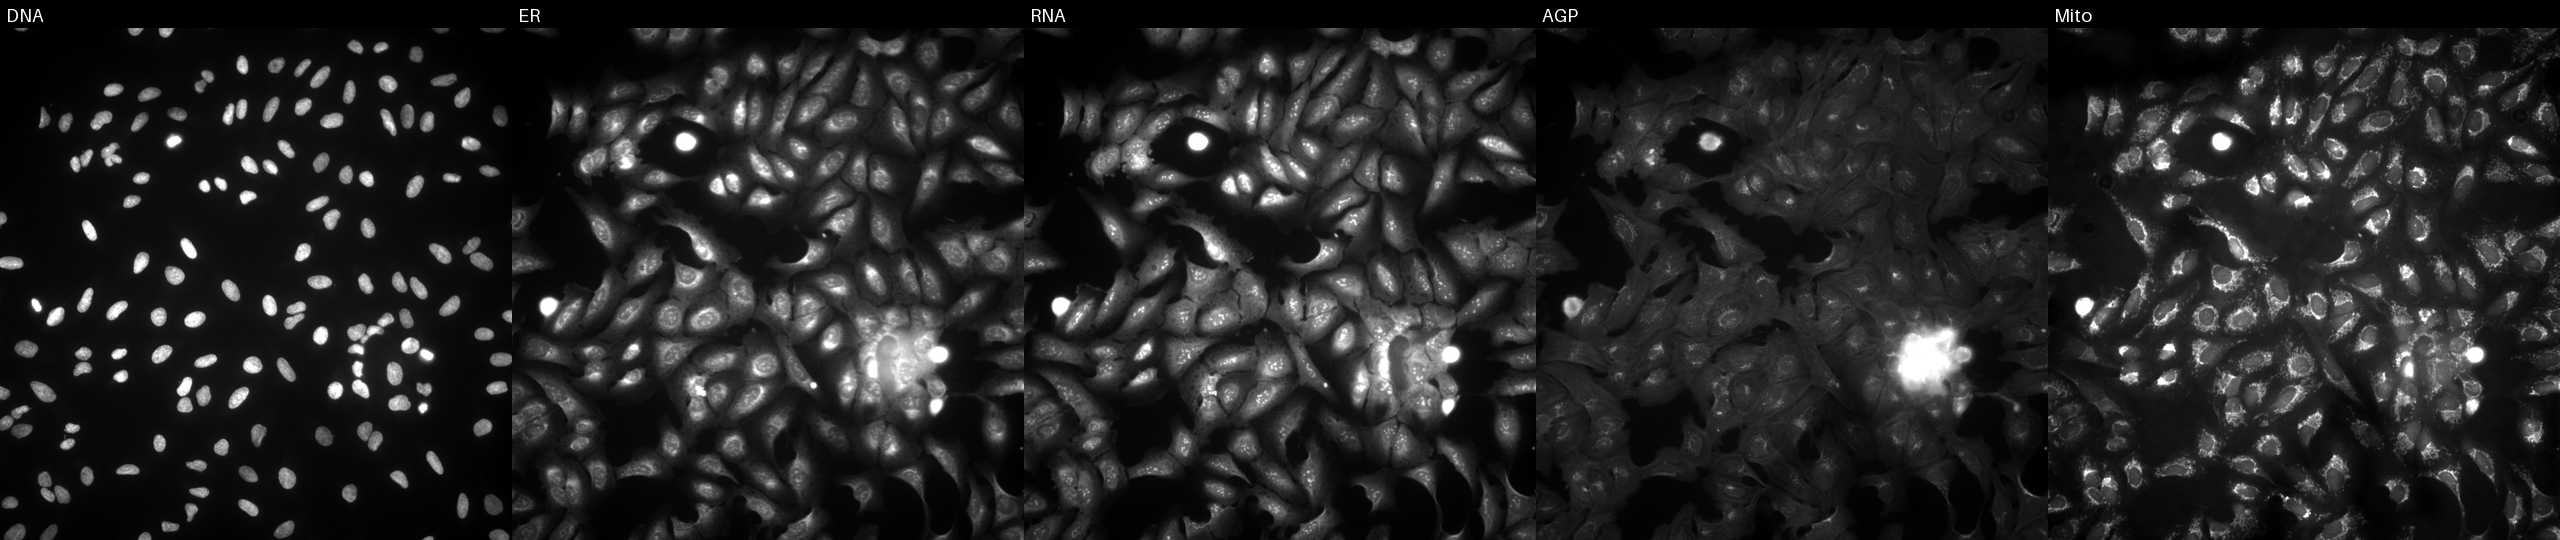
Five-channel Cell Painting image of U2OS cells transduced with an ORF construct for RSBN1. Channels (left→right): DNA (nuclei); ER (endoplasmic reticulum); RNA (nucleoli and cytoplasmic RNA); AGP (actin cytoskeleton, Golgi, and plasma membrane); Mito (mitochondria).